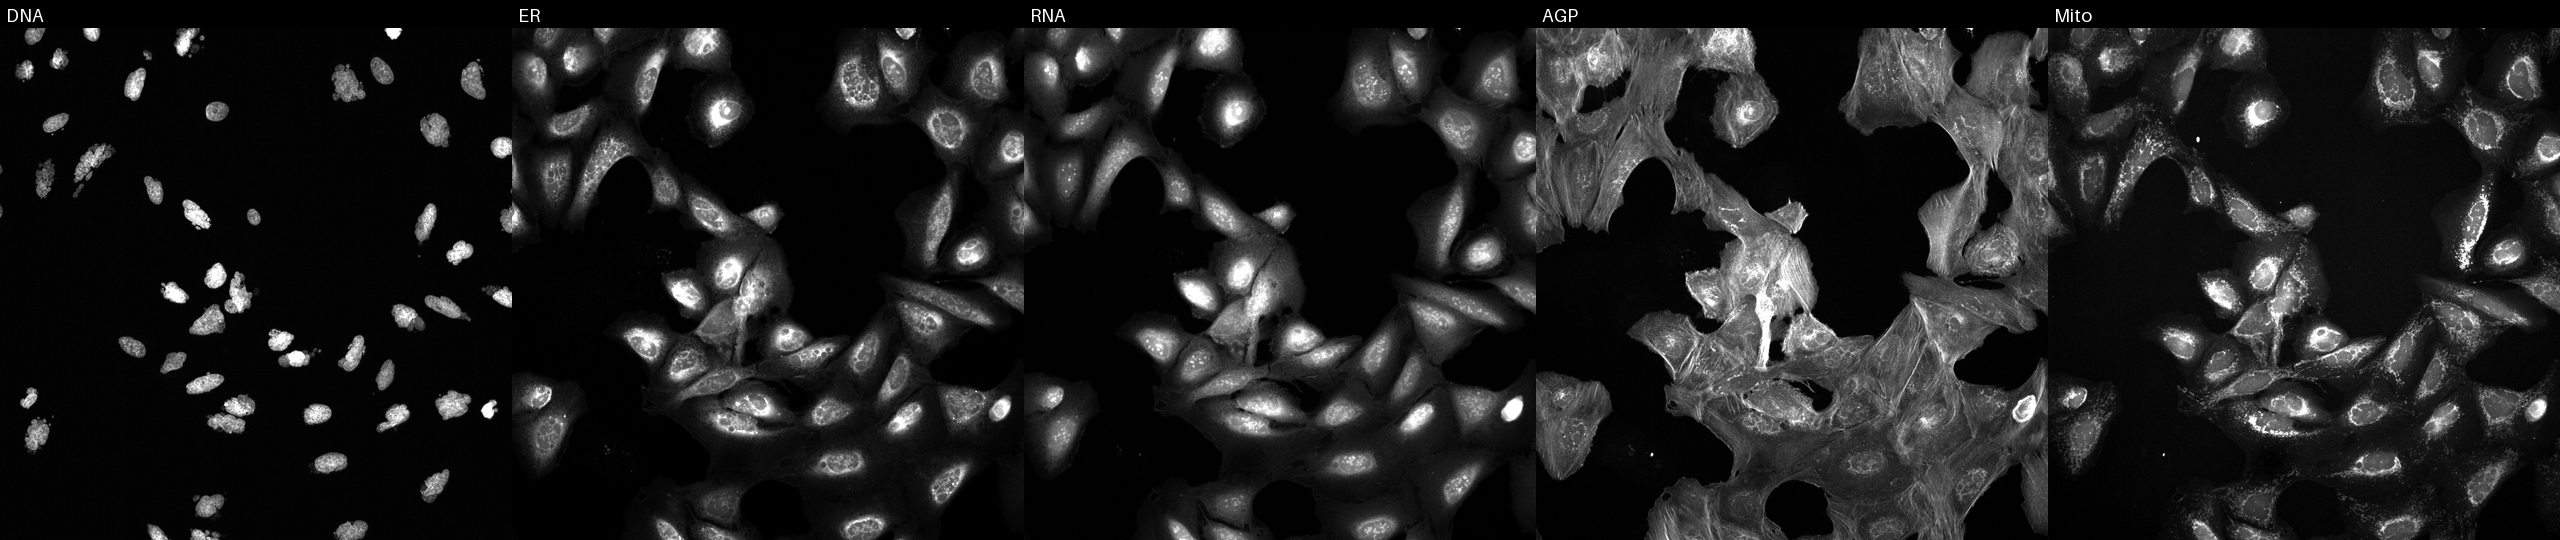
Five-channel Cell Painting image of U2OS cells treated with AMG900 (positive-control compound). From left to right: DNA (nuclei); ER (endoplasmic reticulum); RNA (nucleoli and cytoplasmic RNA); AGP (actin cytoskeleton, Golgi, and plasma membrane); Mito (mitochondria). Source 6, plate 110000293083, well N24.